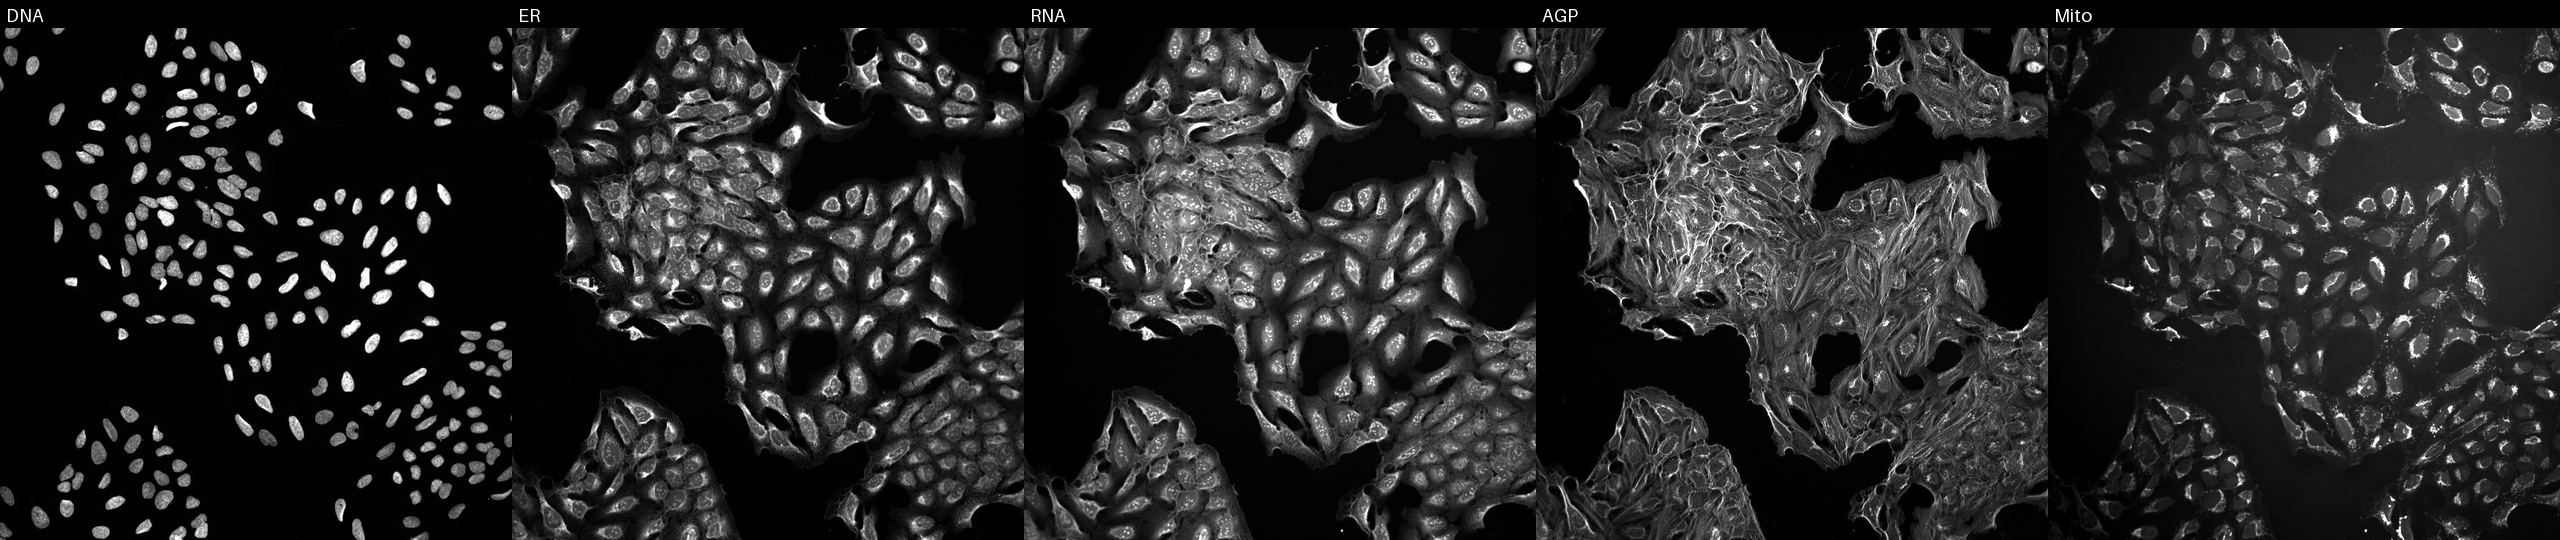
Five-channel Cell Painting image of U2OS cells exposed to a small-molecule compound (InChIKey ADEWYFOXHSDZBQ-UHFFFAOYSA-N). The five panels, left to right, show DNA, ER, RNA, AGP, and Mito.